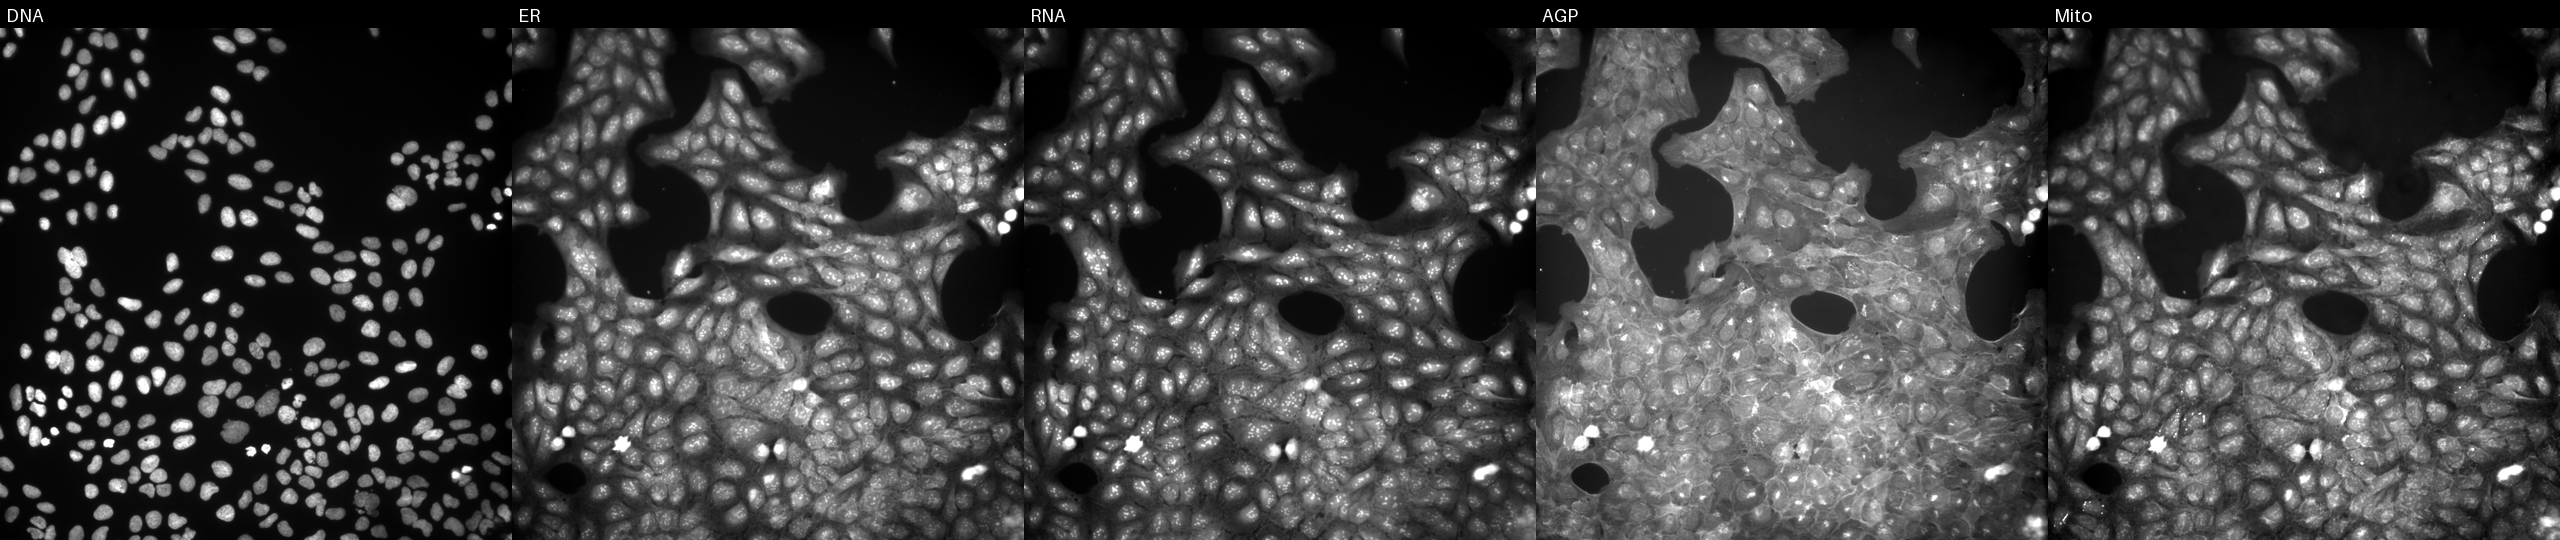
U2OS cells, Cell Painting assay, exposed to a small-molecule compound. Channels (left→right): DNA (nuclei); ER (endoplasmic reticulum); RNA (nucleoli and cytoplasmic RNA); AGP (actin cytoskeleton, Golgi, and plasma membrane); Mito (mitochondria). Each panel is percentile-stretched 16-bit fluorescence. Source 9, plate GR00003382, well AF28.